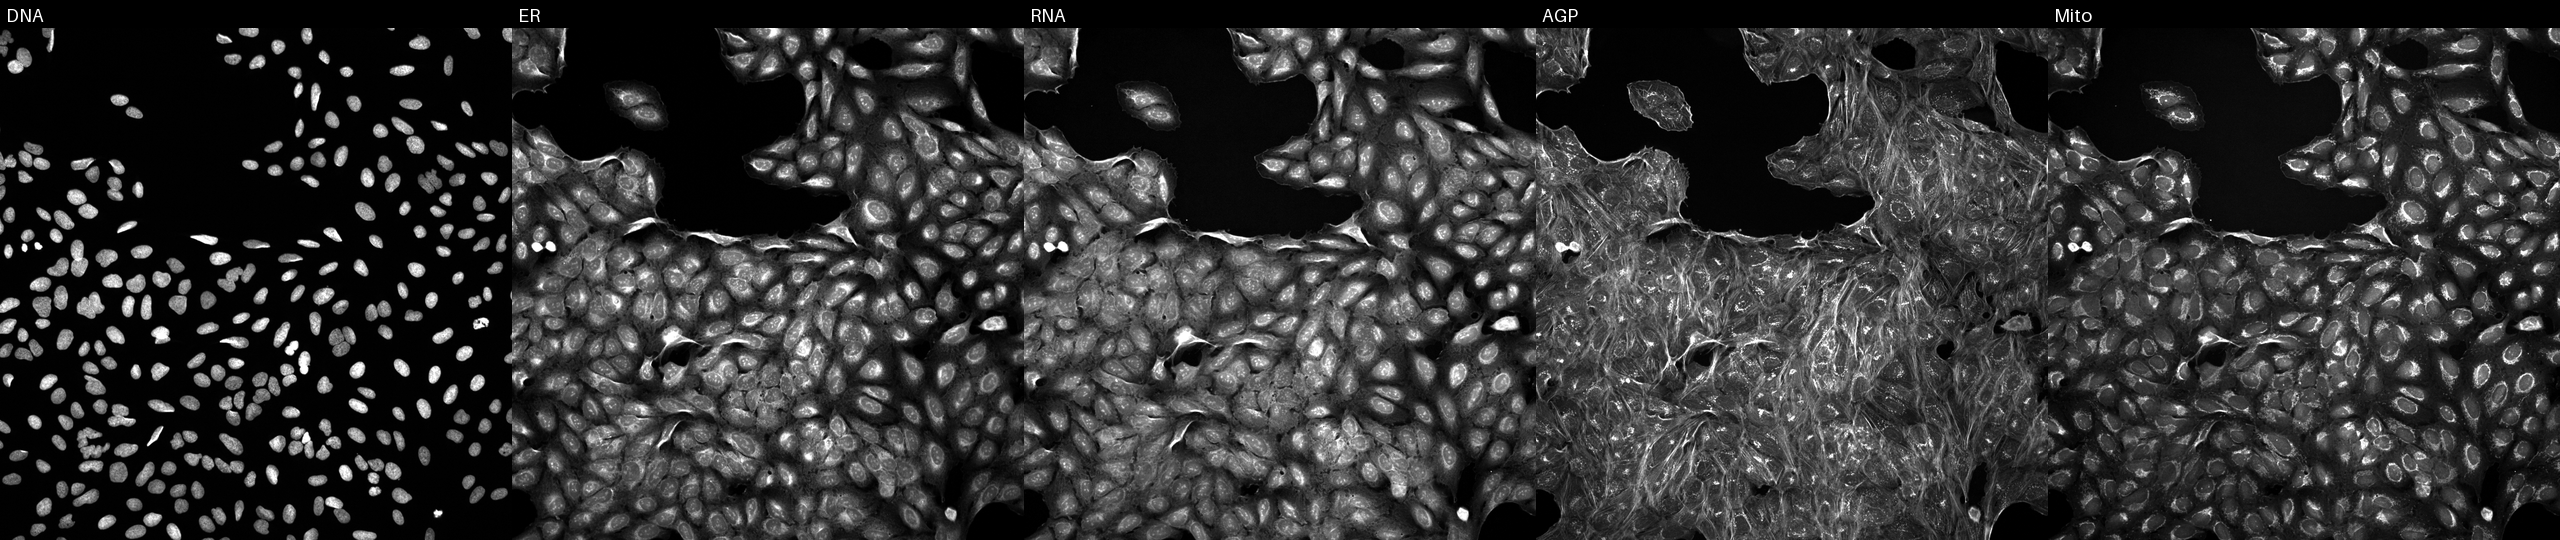
This image strip shows the five Cell Painting channels for a single field of U2OS cells perturbed with a small-molecule compound. The five panels, left to right, show Hoechst 33342, concanavalin A, SYTO 14, phalloidin and WGA, MitoTracker.